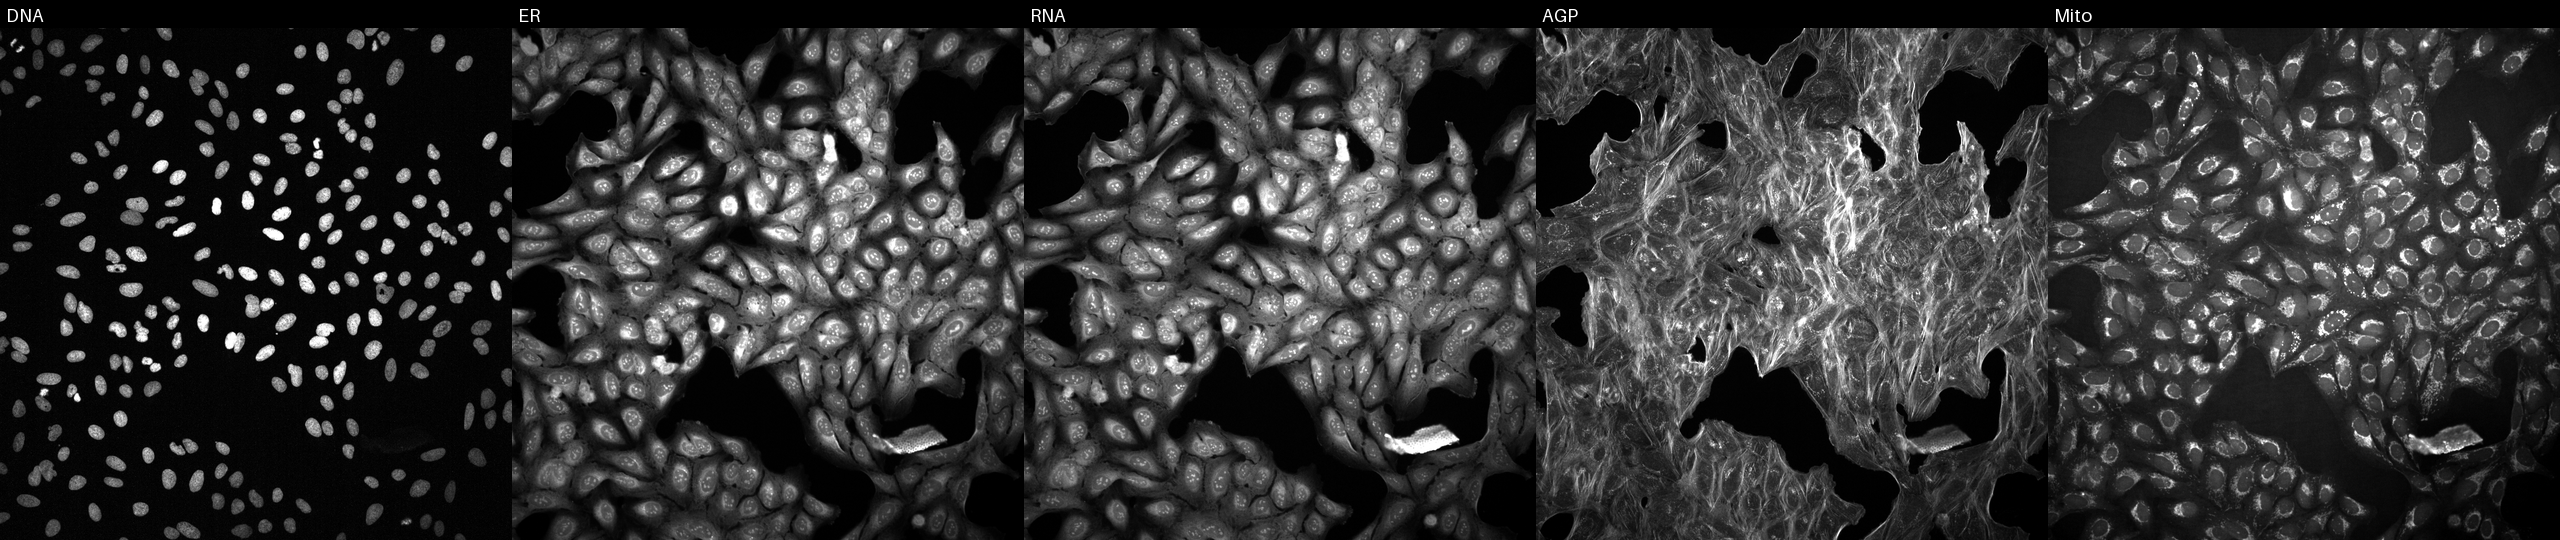
This image strip shows the five Cell Painting channels for a single field of U2OS cells treated with DMSO vehicle only (negative control) (JUMP id JCP2022_033924). The five panels, left to right, show DNA, ER, RNA, AGP, and Mito.